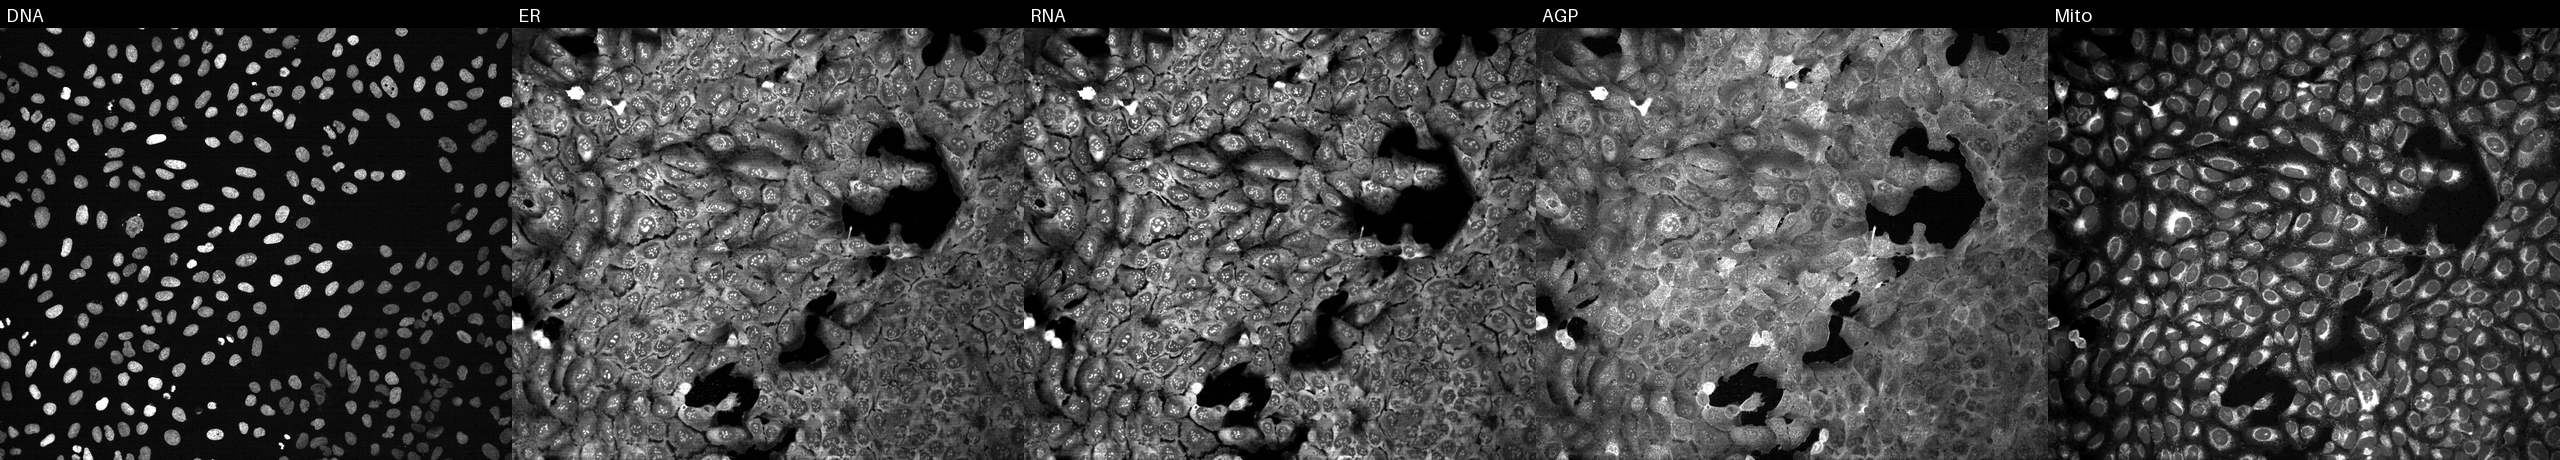
JUMP Cell Painting — CRISPR plate. U2OS cells with ABCA9 knocked out by CRISPR (JUMP id JCP2022_800030). Channels (left→right): Hoechst 33342, concanavalin A, SYTO 14, phalloidin and WGA, MitoTracker.